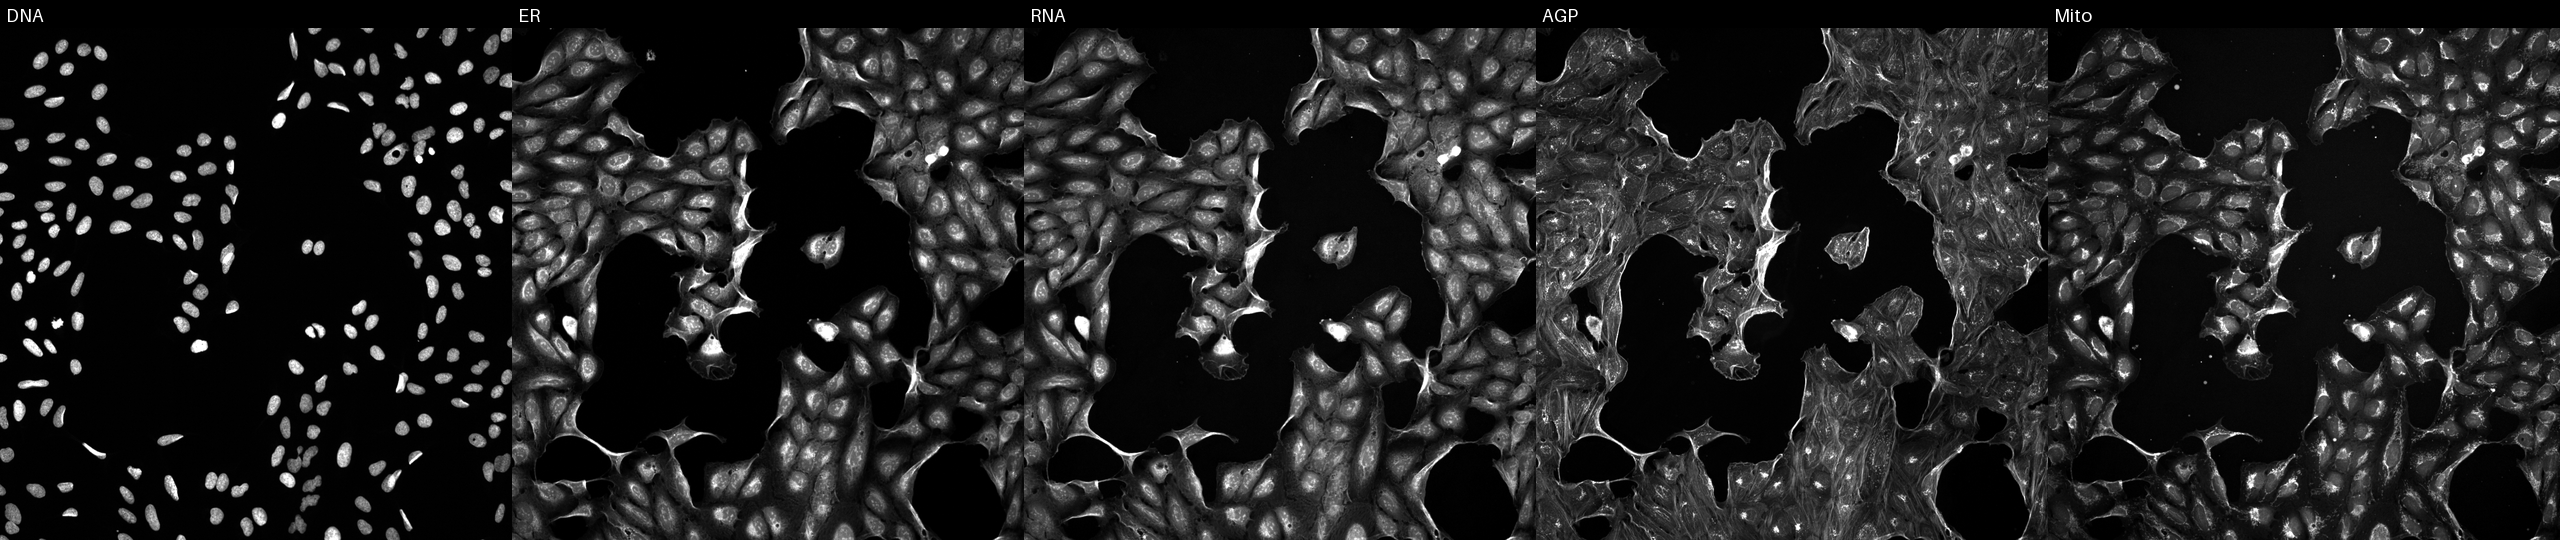
JUMP Cell Painting — TARGET2 plate. U2OS cells treated with a small-molecule compound (InChIKey XRVDGNKRPOAQTN-UHFFFAOYSA-N). Panels show, left to right, DNA (nuclei); ER (endoplasmic reticulum); RNA (nucleoli and cytoplasmic RNA); AGP (actin cytoskeleton, Golgi, and plasma membrane); Mito (mitochondria).